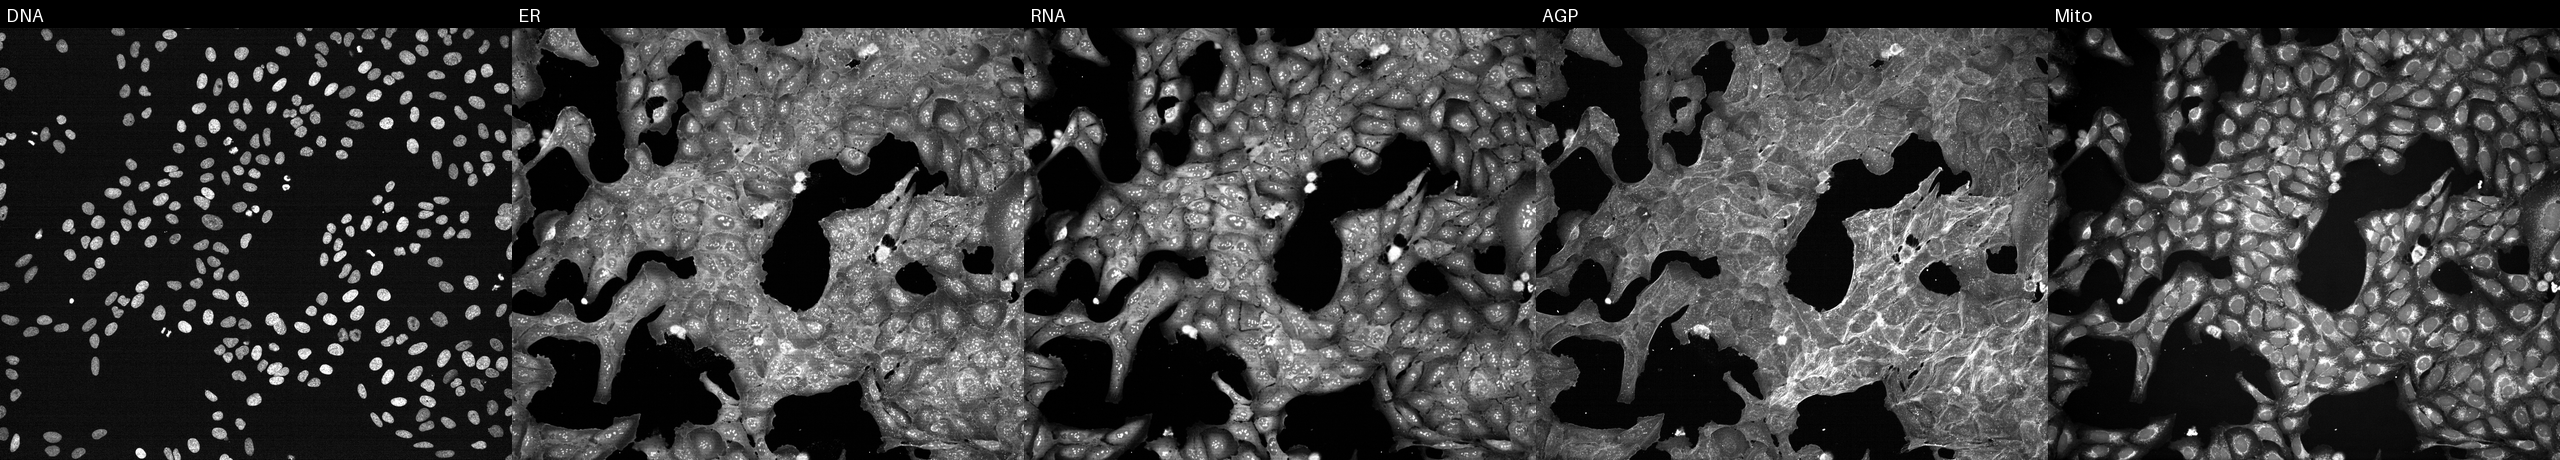
High-content fluorescence microscopy (Cell Painting). Cell line: U2OS. Perturbation: perturbed with a small-molecule compound (InChIKey MDKAFDIKYQMOMF-UHFFFAOYSA-N). From left to right: DNA, ER, RNA, AGP, and Mito.